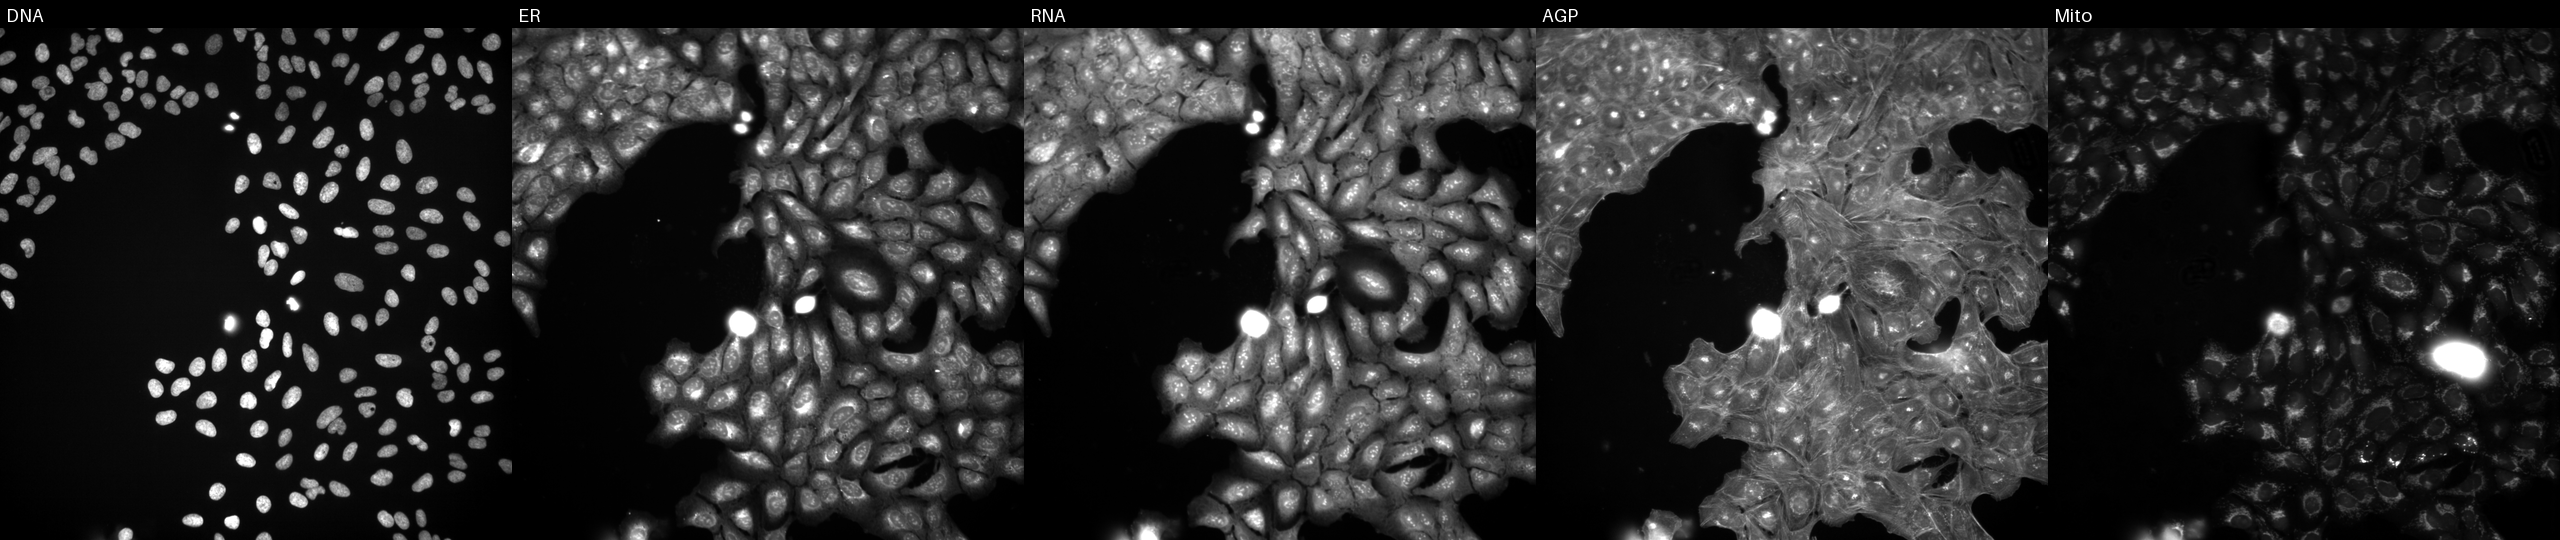
High-content fluorescence microscopy (Cell Painting). Cell line: U2OS. Perturbation: treated with a small-molecule compound (InChIKey NZHGWWWHIYHZNX-UHFFFAOYSA-N). From left to right: Hoechst 33342, concanavalin A, SYTO 14, phalloidin and WGA, MitoTracker.